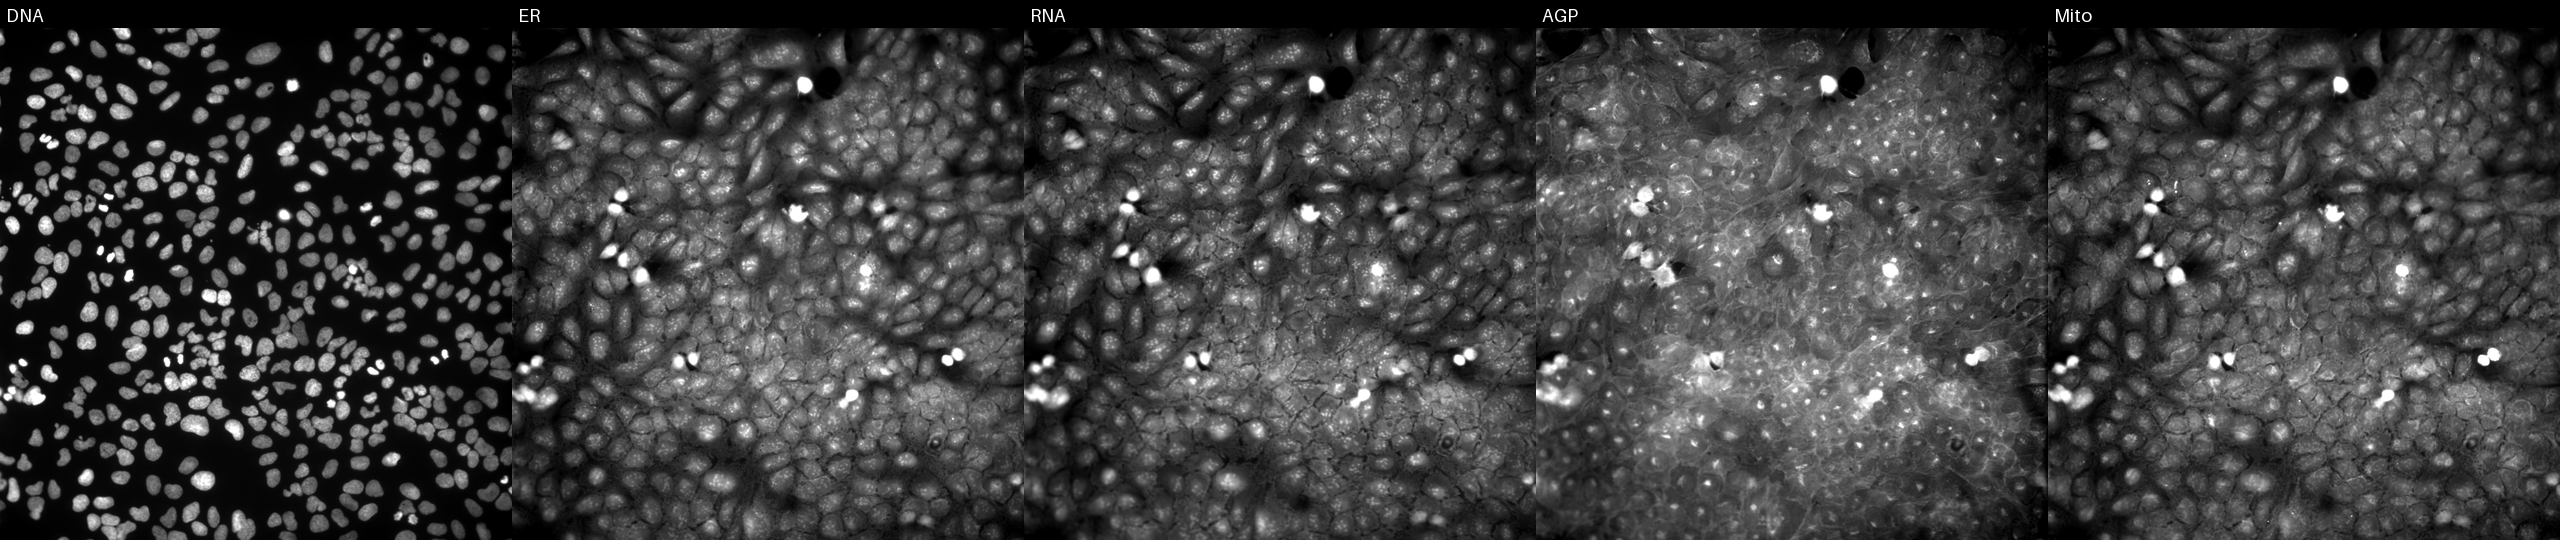
High-content fluorescence microscopy (Cell Painting). Cell line: U2OS. Perturbation: treated with a small-molecule compound (InChIKey LPUPVUOWWXPNAY-UHFFFAOYSA-N). From left to right: DNA (nuclei); ER (endoplasmic reticulum); RNA (nucleoli and cytoplasmic RNA); AGP (actin cytoskeleton, Golgi, and plasma membrane); Mito (mitochondria).